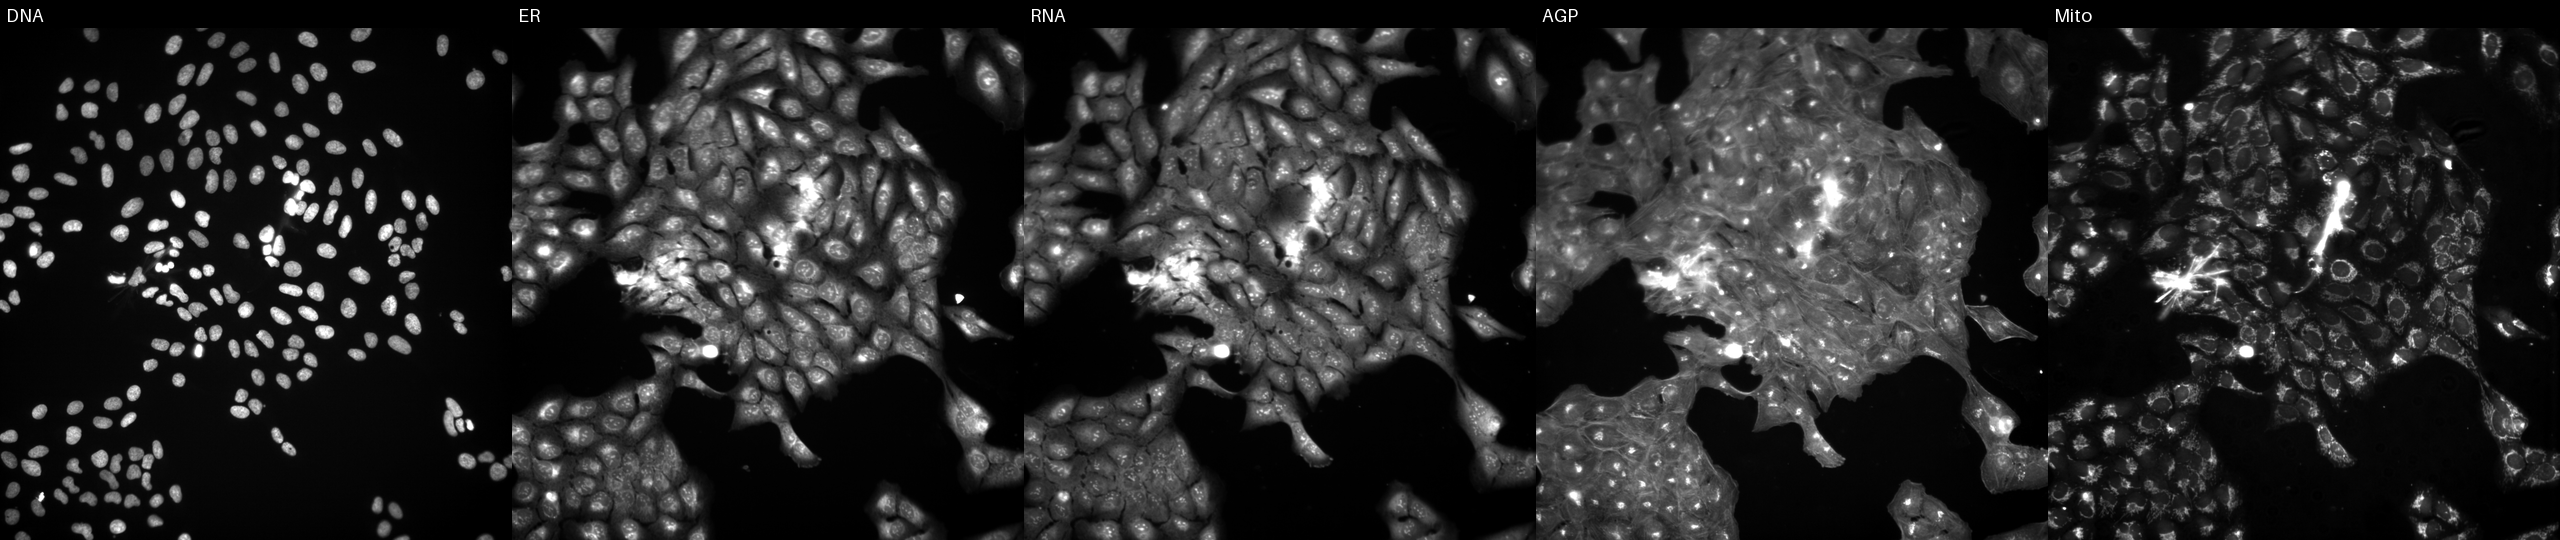
Panels show, left to right, DNA (nuclei); ER (endoplasmic reticulum); RNA (nucleoli and cytoplasmic RNA); AGP (actin cytoskeleton, Golgi, and plasma membrane); Mito (mitochondria). U2OS osteosarcoma cells exposed to a small-molecule compound. Cell Painting assay, JUMP-CP dataset. Source 3, plate BR5867a3, well P06.